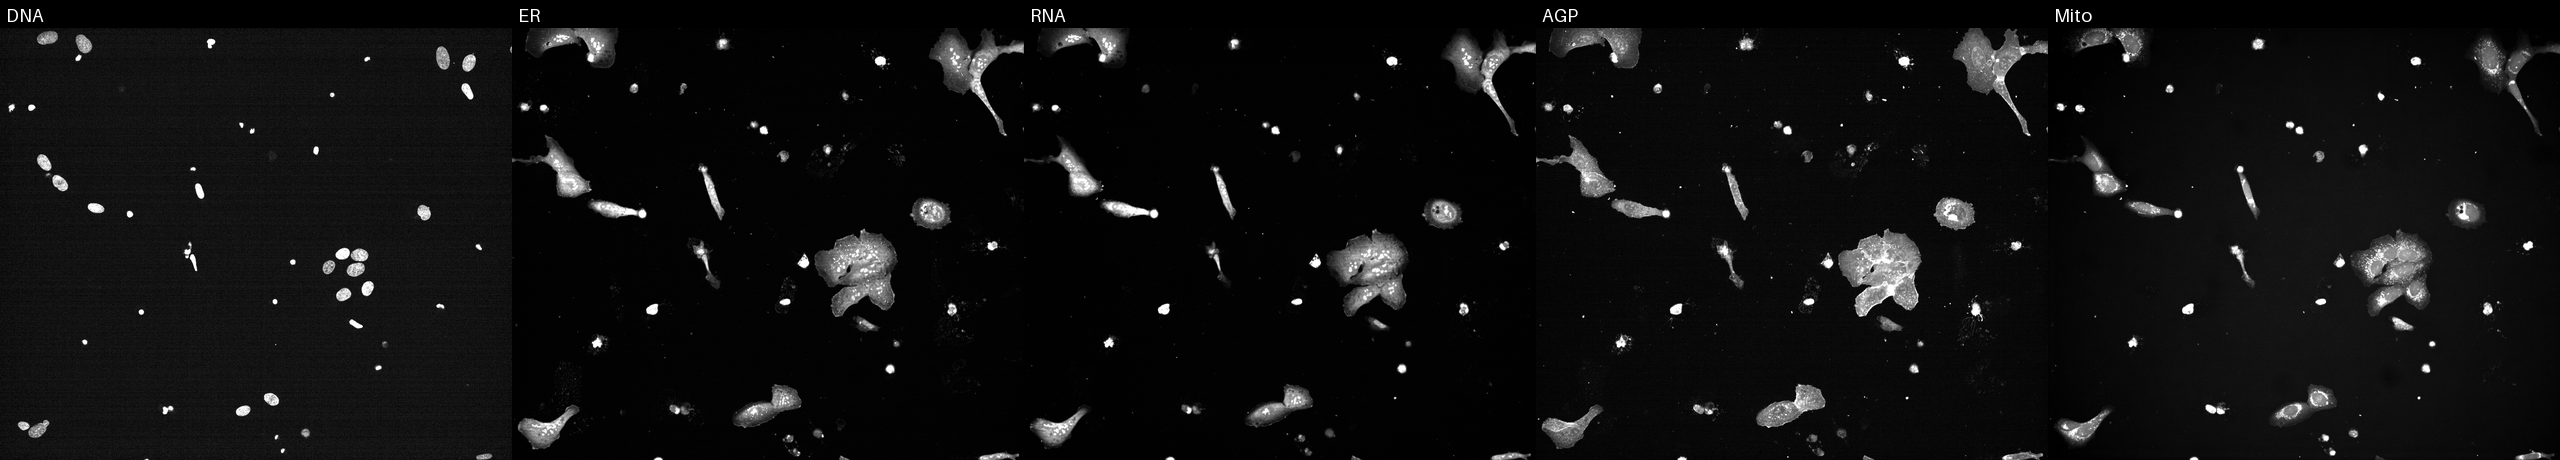
From left to right: DNA (nuclei); ER (endoplasmic reticulum); RNA (nucleoli and cytoplasmic RNA); AGP (actin cytoskeleton, Golgi, and plasma membrane); Mito (mitochondria). U2OS osteosarcoma cells perturbed with a small-molecule compound (InChIKey NQQBNZBOOHHVQP-UHFFFAOYSA-N) (JUMP id JCP2022_060734). Cell Painting assay, JUMP-CP dataset.